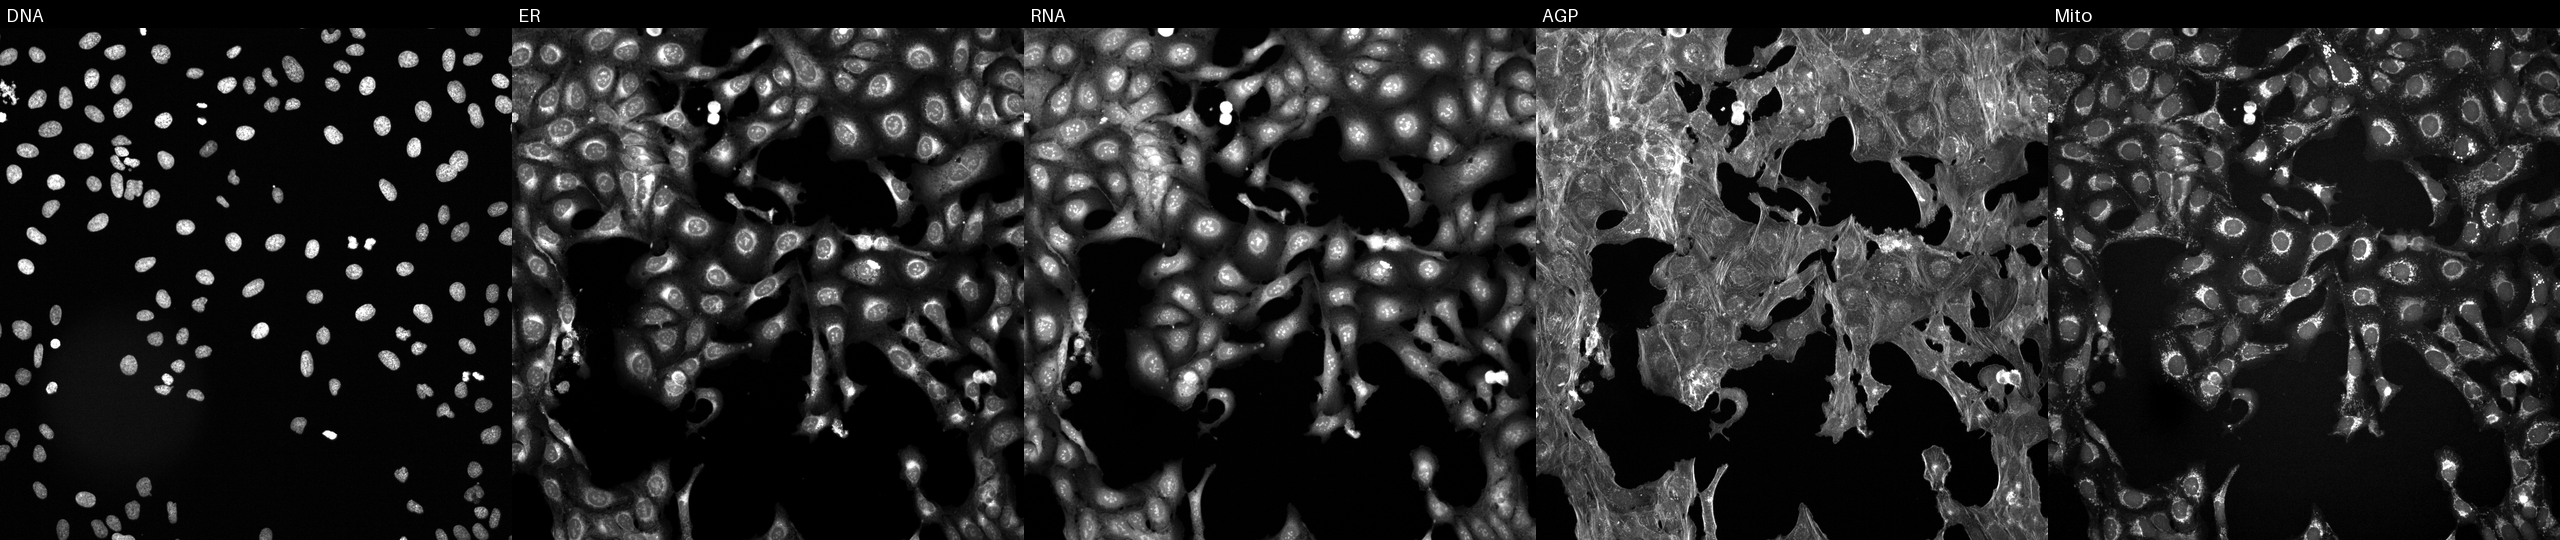
From left to right: Hoechst 33342, concanavalin A, SYTO 14, phalloidin and WGA, MitoTracker. U2OS osteosarcoma cells perturbed with a small-molecule compound (InChIKey GDVRVPIXWXOKQO-UHFFFAOYSA-N) (JUMP id JCP2022_024824). Cell Painting assay, JUMP-CP dataset.